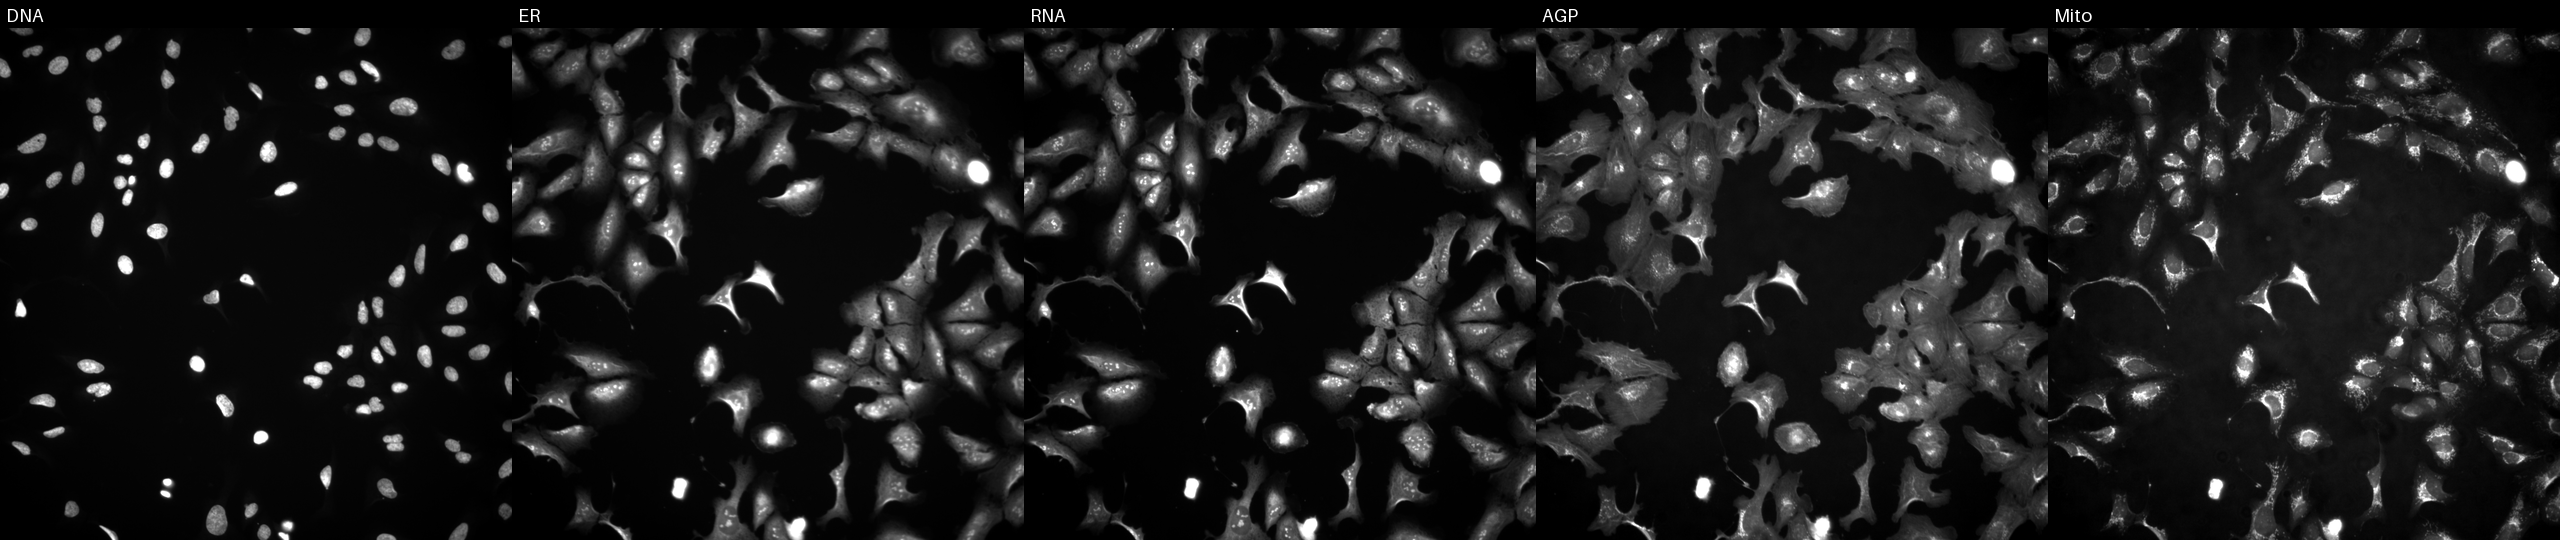
U2OS cells, Cell Painting assay, with TYW5 overexpressed (ORF). The five panels, left to right, show DNA (nuclei); ER (endoplasmic reticulum); RNA (nucleoli and cytoplasmic RNA); AGP (actin cytoskeleton, Golgi, and plasma membrane); Mito (mitochondria). Each panel is percentile-stretched 16-bit fluorescence.